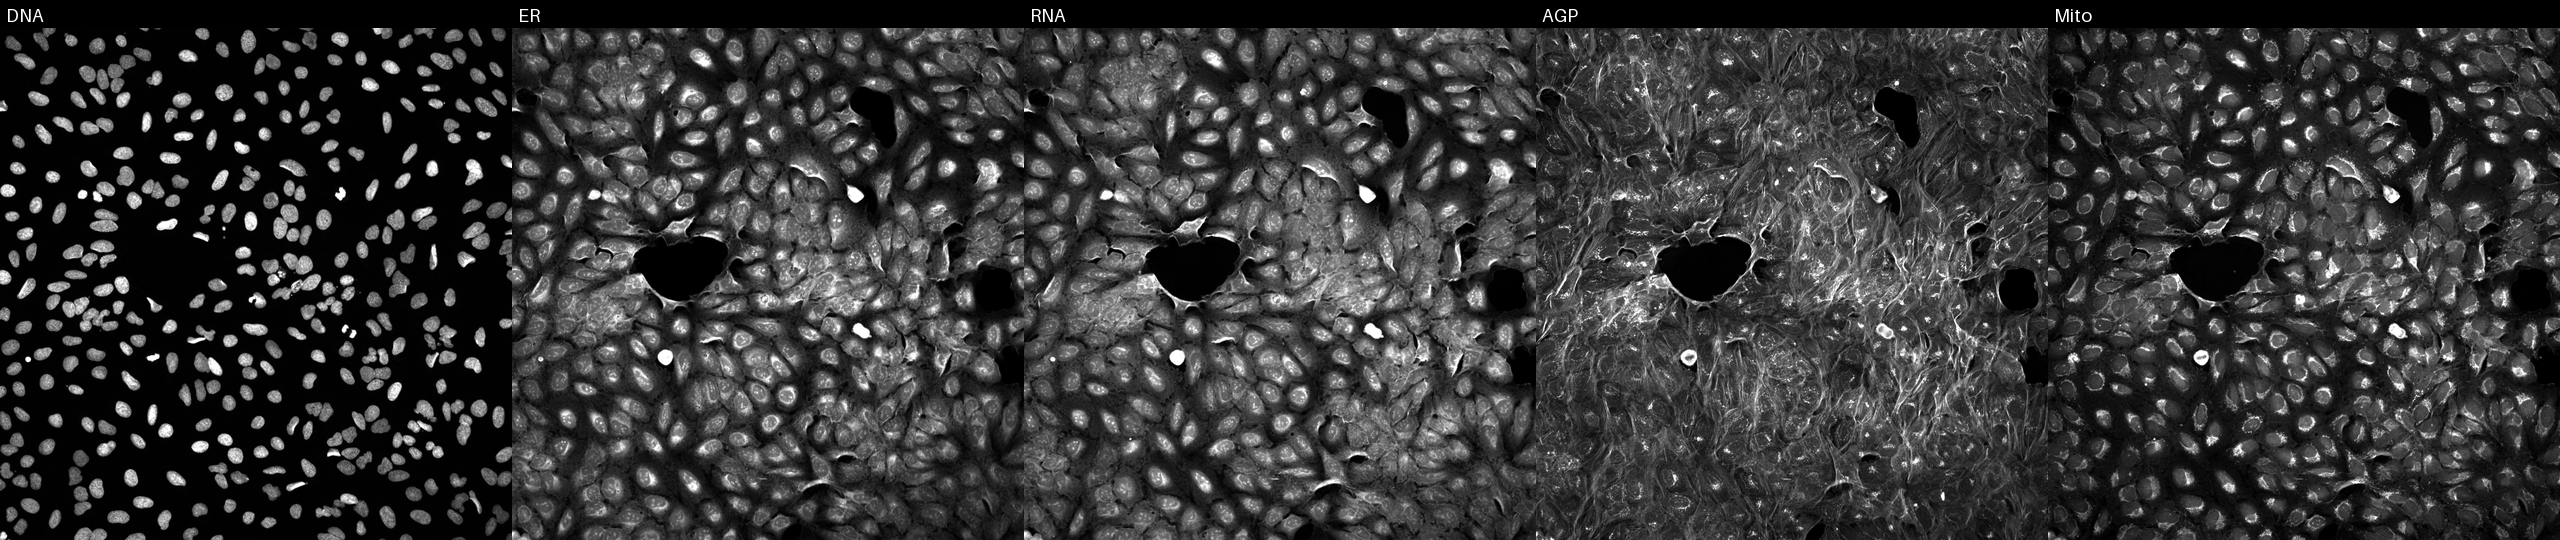
Five-channel Cell Painting image of U2OS cells treated with a small-molecule compound (InChIKey SZBGQDXLNMELTB-UHFFFAOYSA-N) (JUMP id JCP2022_086505). Channels (left→right): DNA (nuclei); ER (endoplasmic reticulum); RNA (nucleoli and cytoplasmic RNA); AGP (actin cytoskeleton, Golgi, and plasma membrane); Mito (mitochondria). Source 5, plate ACPJUM051, well N22.